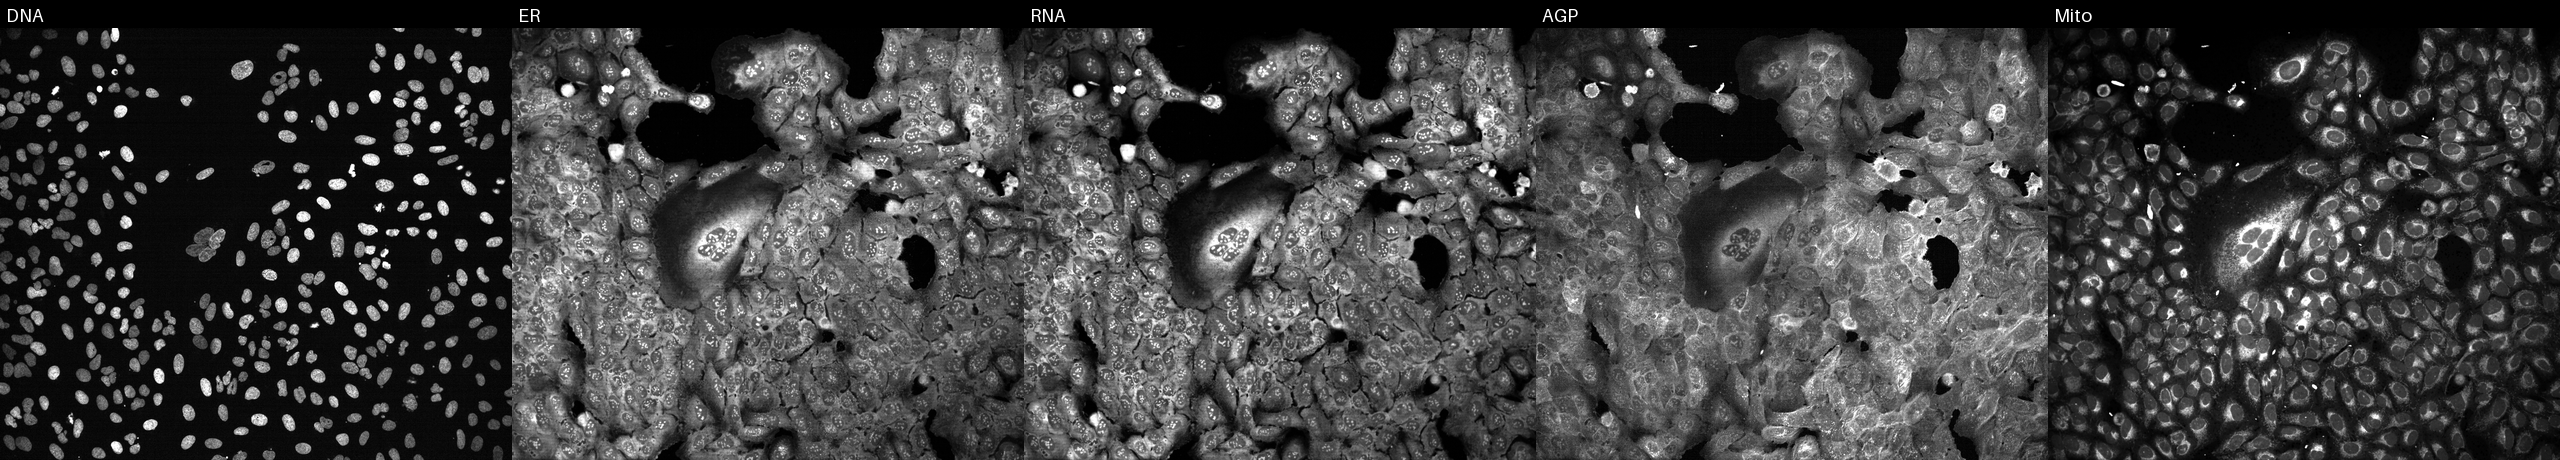
U2OS cells, Cell Painting assay, CRISPR-edited to disrupt GPAT3. Panels show, left to right, DNA, ER, RNA, AGP, and Mito. Each panel is percentile-stretched 16-bit fluorescence. Source 13, plate CP-CC9-R2-01, well O21.